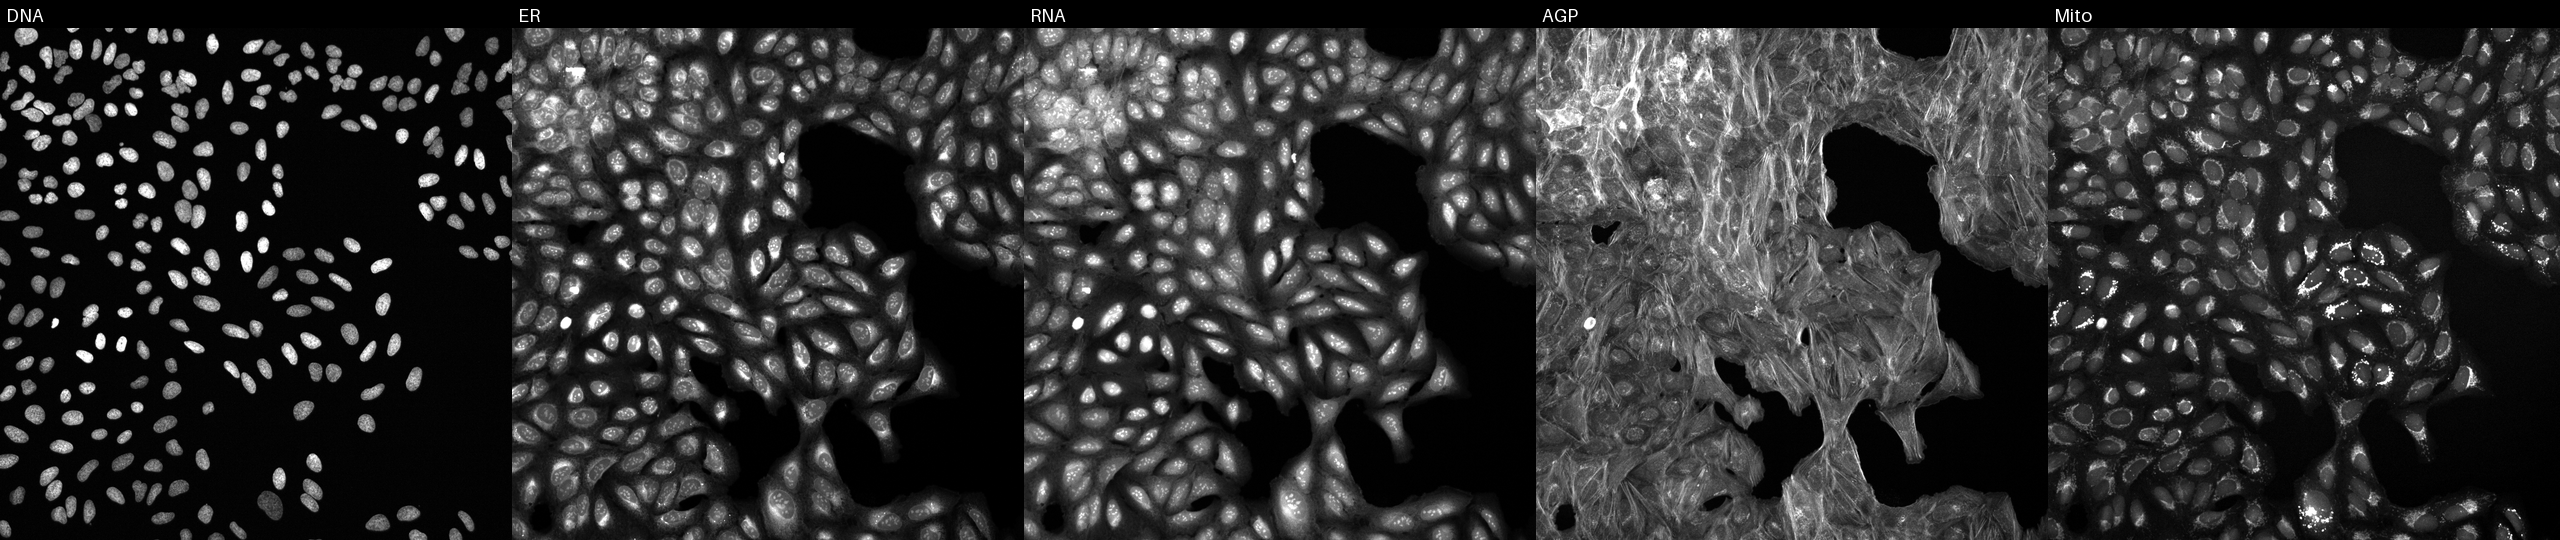
Five-channel Cell Painting image of U2OS cells exposed to DMSO alone as a negative control (JUMP id JCP2022_033924). Panels show, left to right, DNA (nuclei); ER (endoplasmic reticulum); RNA (nucleoli and cytoplasmic RNA); AGP (actin cytoskeleton, Golgi, and plasma membrane); Mito (mitochondria). Source 6, plate 110000293081, well O11.